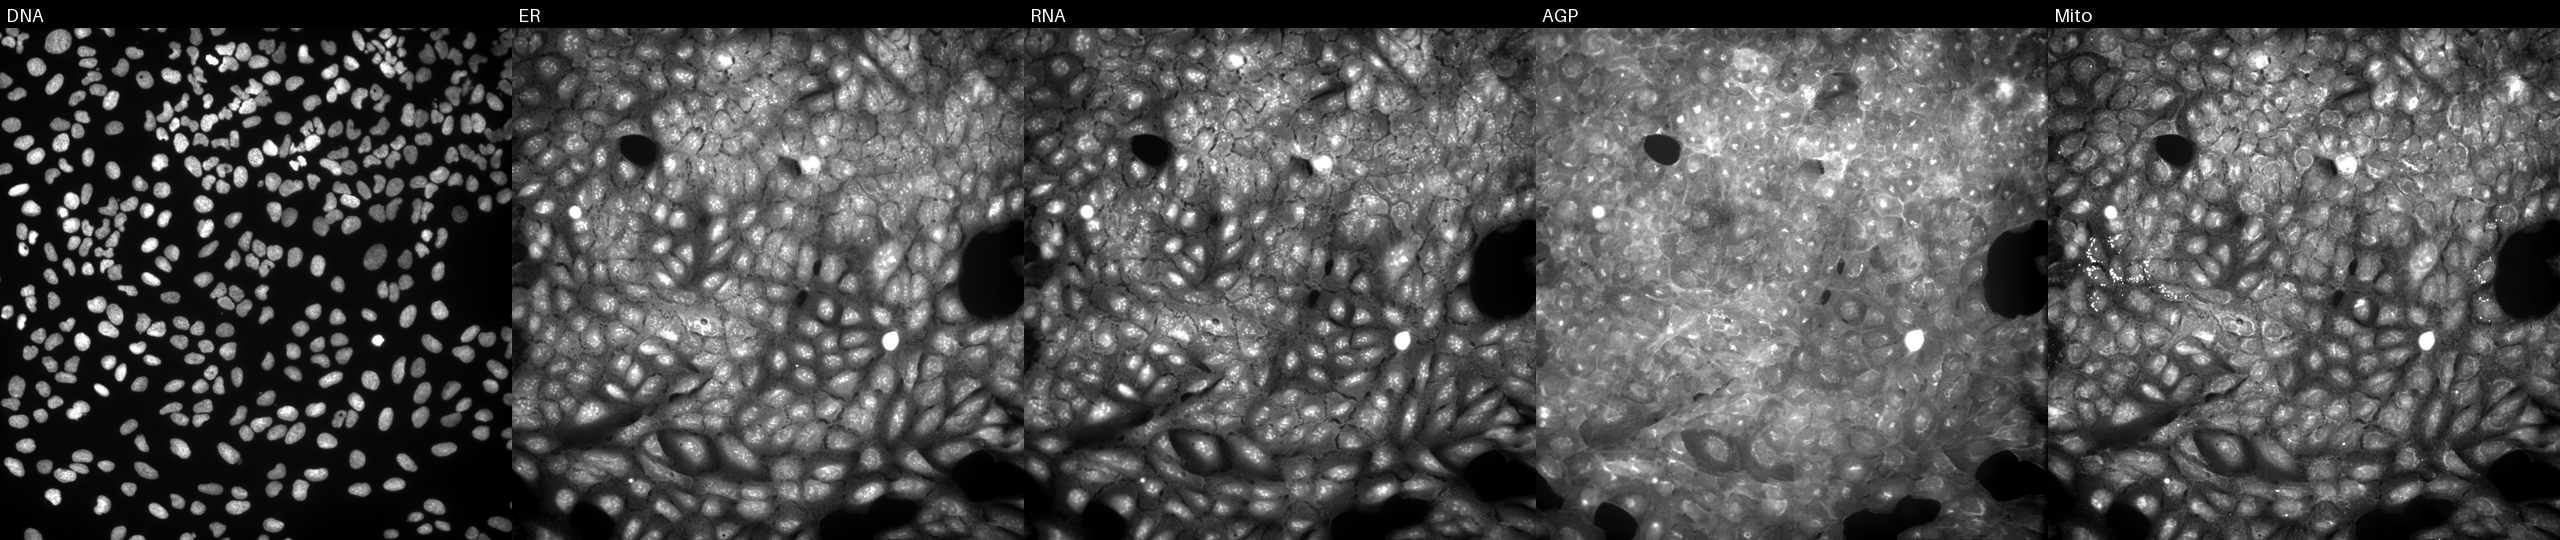
This image strip shows the five Cell Painting channels for a single field of U2OS cells perturbed with a small-molecule compound. Panels show, left to right, Hoechst 33342, concanavalin A, SYTO 14, phalloidin and WGA, MitoTracker. Source 9, plate GR00003382, well I28.